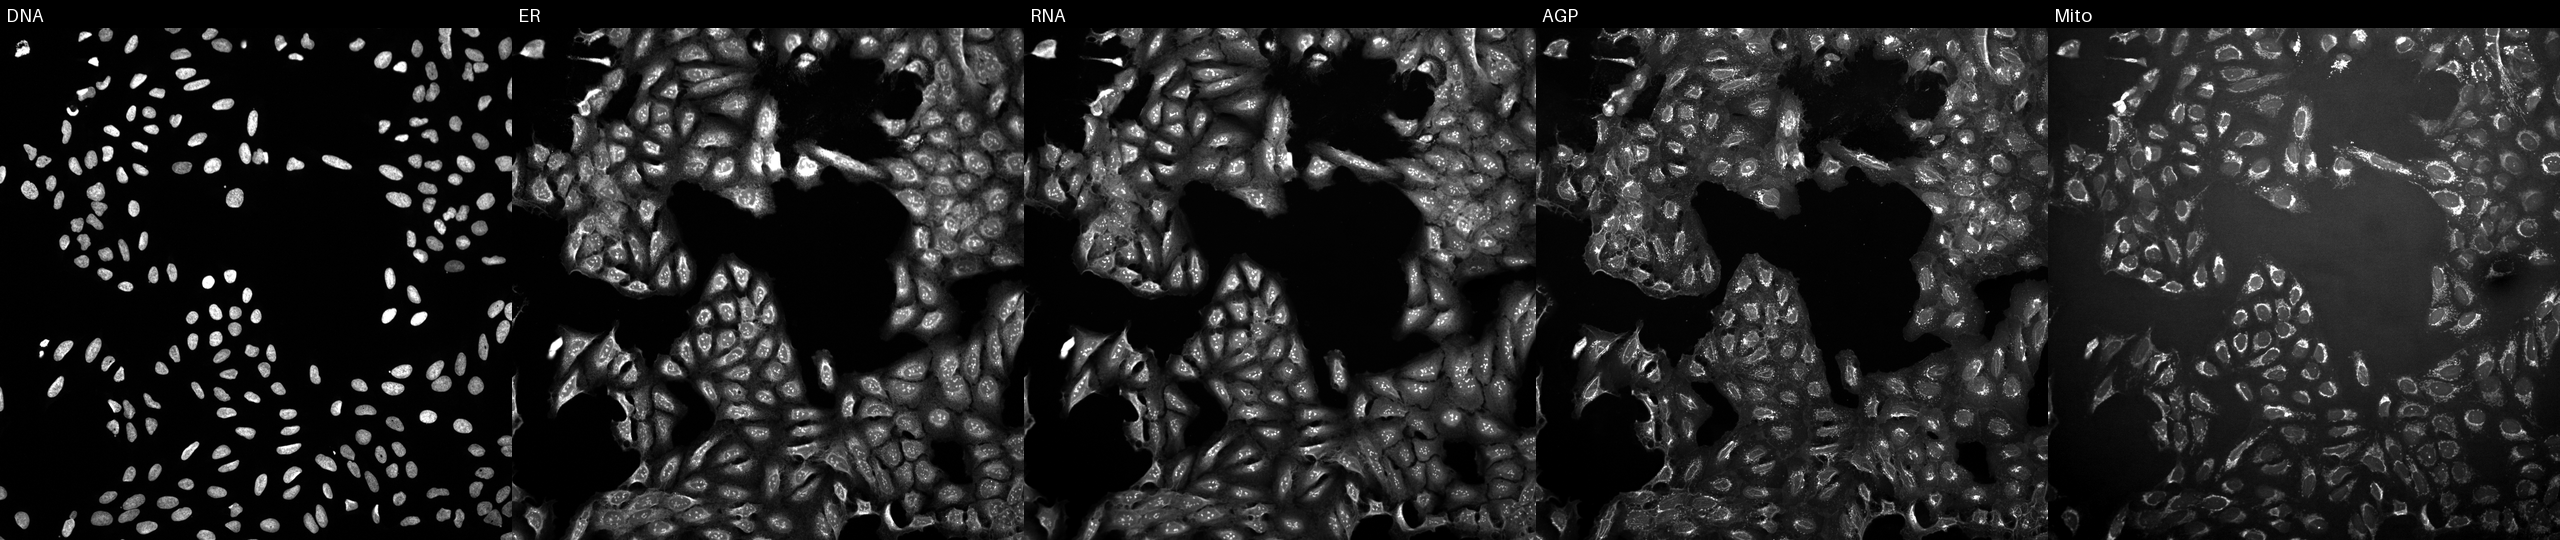
JUMP Cell Painting — TARGET2 plate. U2OS cells treated with DMSO vehicle only (negative control). From left to right: DNA (nuclei); ER (endoplasmic reticulum); RNA (nucleoli and cytoplasmic RNA); AGP (actin cytoskeleton, Golgi, and plasma membrane); Mito (mitochondria). Source 10, plate Dest210803-153958, well C09.